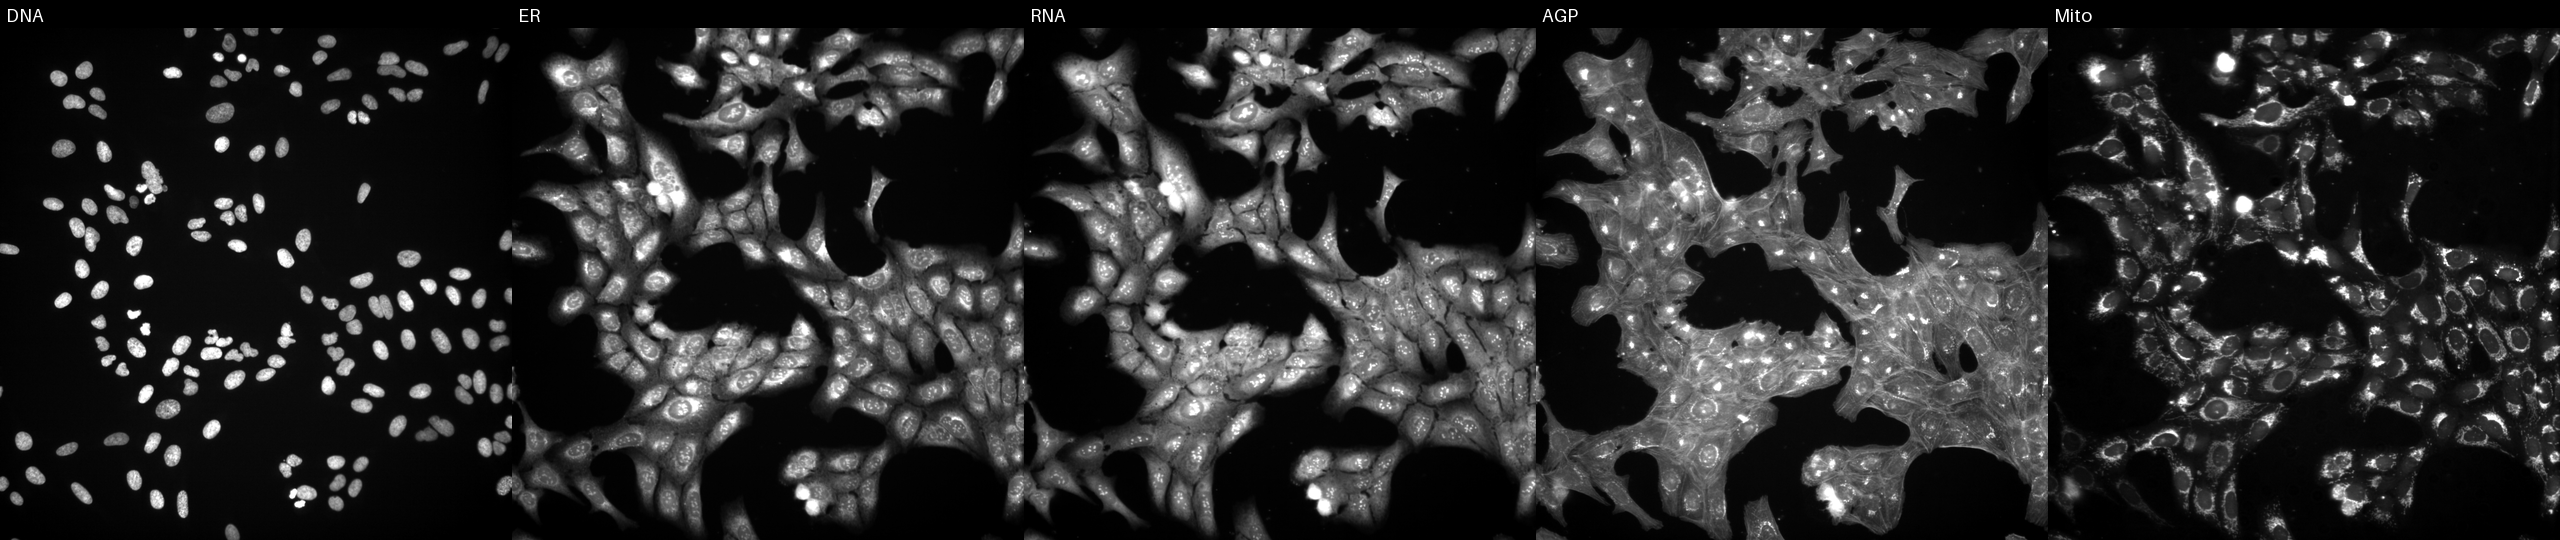
Five-channel Cell Painting image of U2OS cells treated with a small-molecule compound [SMILES: COc1cccc(C(=O)NCC(=O)OCc2ccc(F)cc2Cl)c1] (JUMP id JCP2022_092688). Panels show, left to right, Hoechst 33342, concanavalin A, SYTO 14, phalloidin and WGA, MitoTracker.